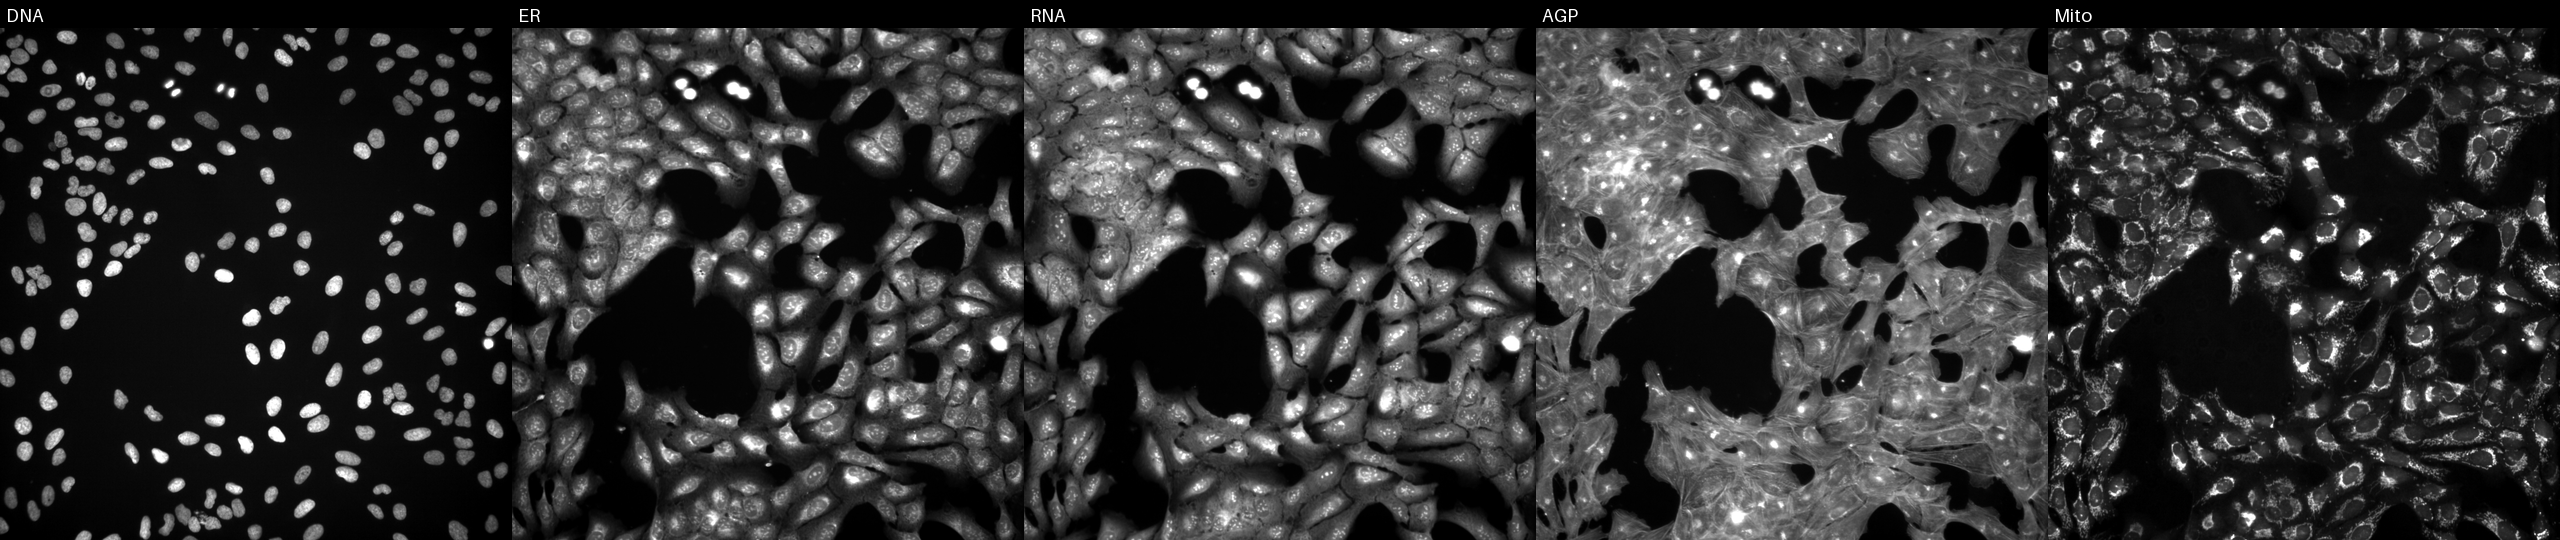
Panels show, left to right, DNA (nuclei); ER (endoplasmic reticulum); RNA (nucleoli and cytoplasmic RNA); AGP (actin cytoskeleton, Golgi, and plasma membrane); Mito (mitochondria). U2OS osteosarcoma cells treated with DMSO vehicle only (negative control). Cell Painting assay, JUMP-CP dataset. Source 3, plate JCPQC053, well I15.